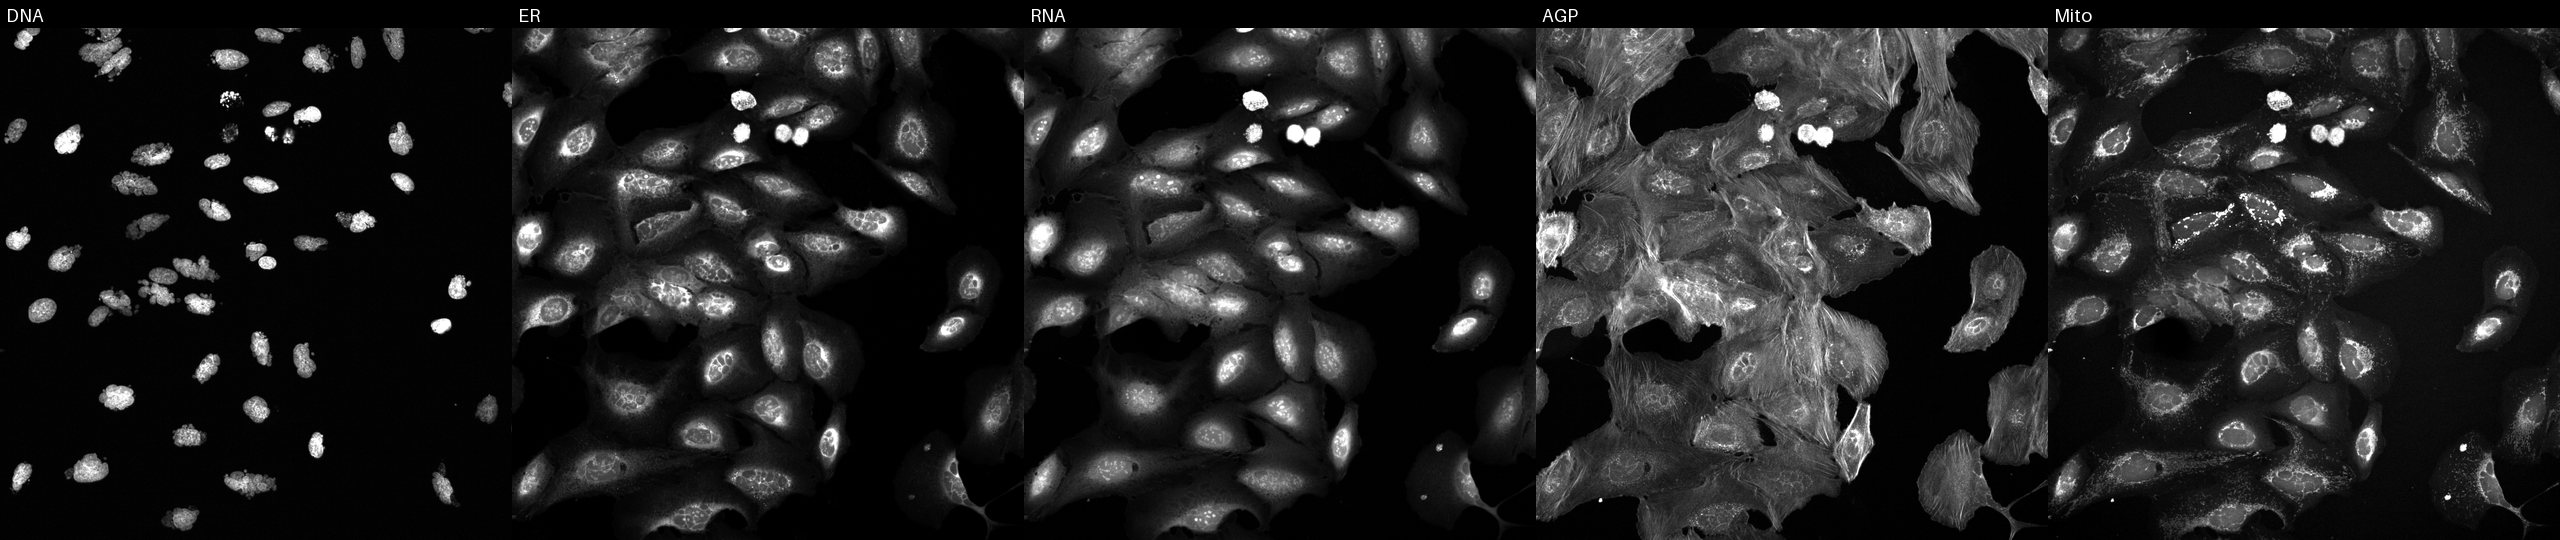
The five panels, left to right, show Hoechst 33342, concanavalin A, SYTO 14, phalloidin and WGA, MitoTracker. U2OS osteosarcoma cells treated with AMG900 (positive-control compound). Cell Painting assay, JUMP-CP dataset. Source 6, plate 110000293083, well J01.